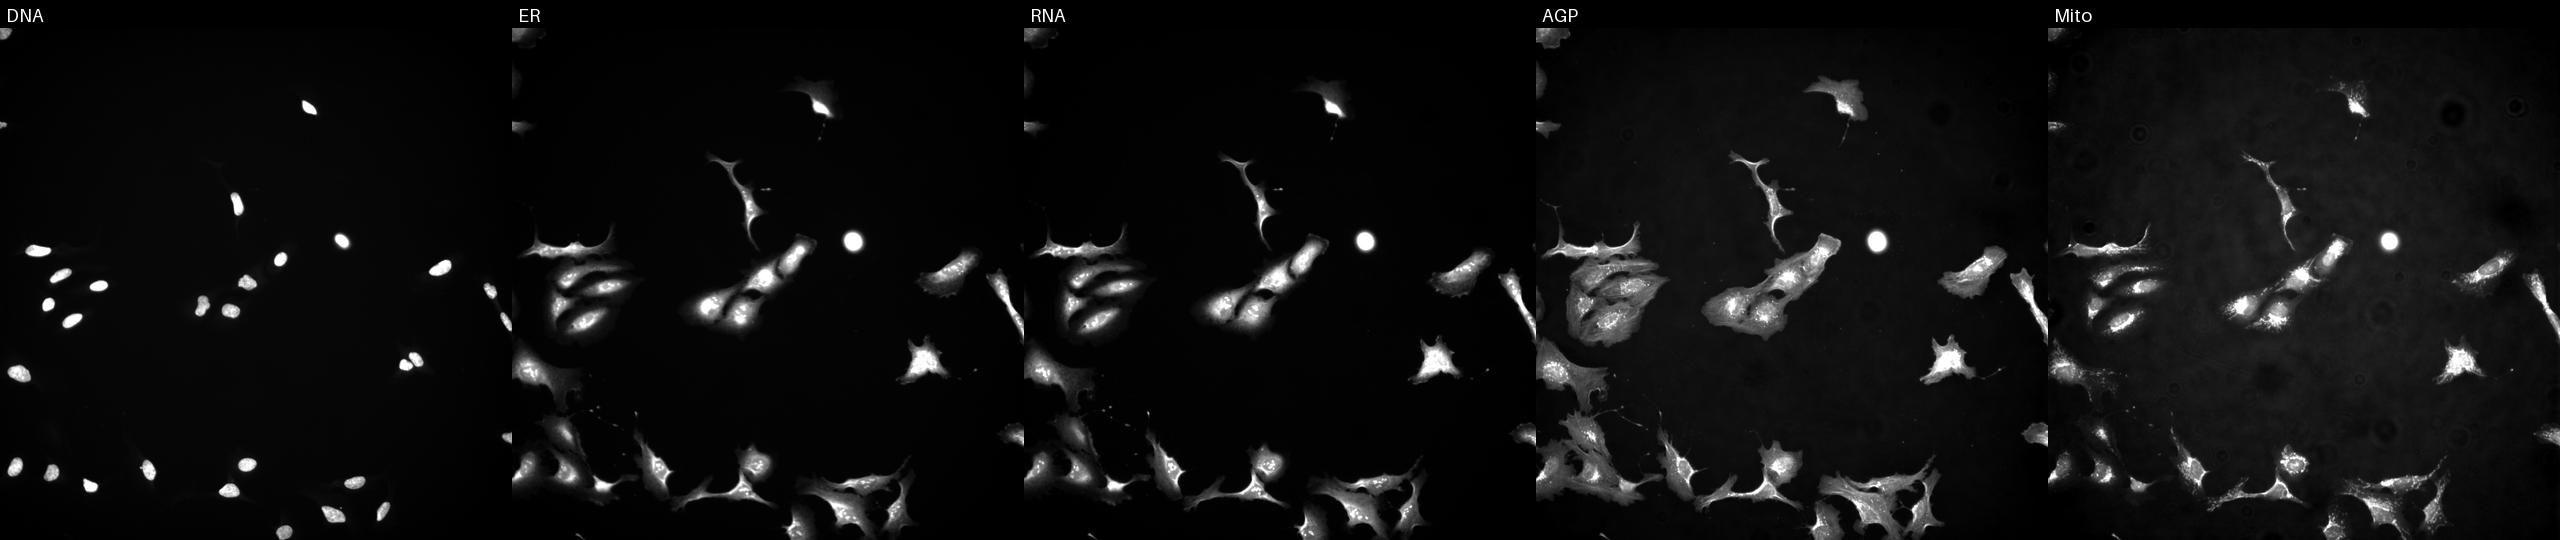
High-content fluorescence microscopy (Cell Painting). Cell line: U2OS. Perturbation: with EGFR overexpressed (ORF) (JUMP id JCP2022_913652). The five panels, left to right, show DNA, ER, RNA, AGP, and Mito.